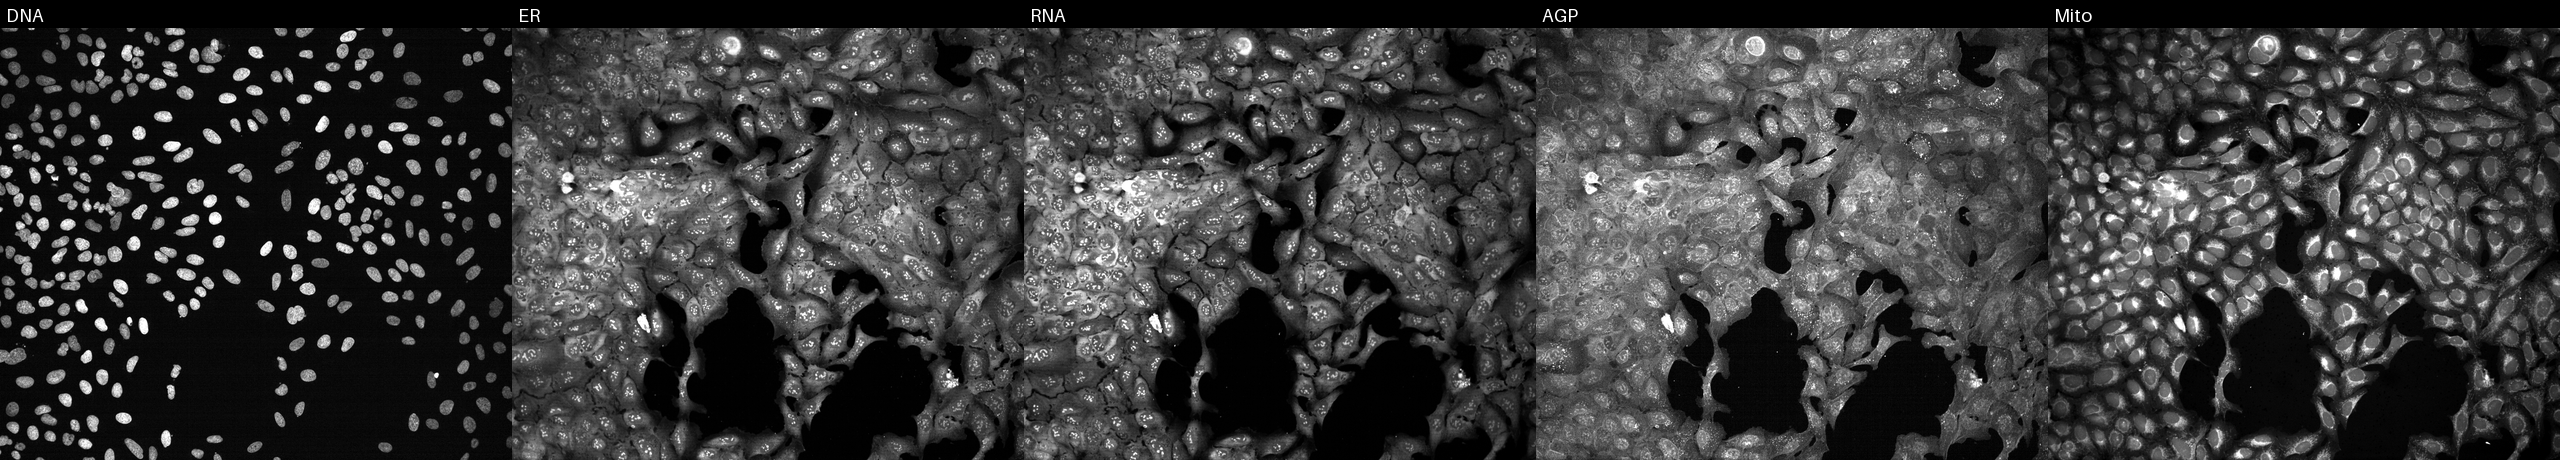
Five-channel Cell Painting image of U2OS cells with FASN knocked out by CRISPR (JUMP id JCP2022_802274). Channels (left→right): DNA (nuclei); ER (endoplasmic reticulum); RNA (nucleoli and cytoplasmic RNA); AGP (actin cytoskeleton, Golgi, and plasma membrane); Mito (mitochondria).